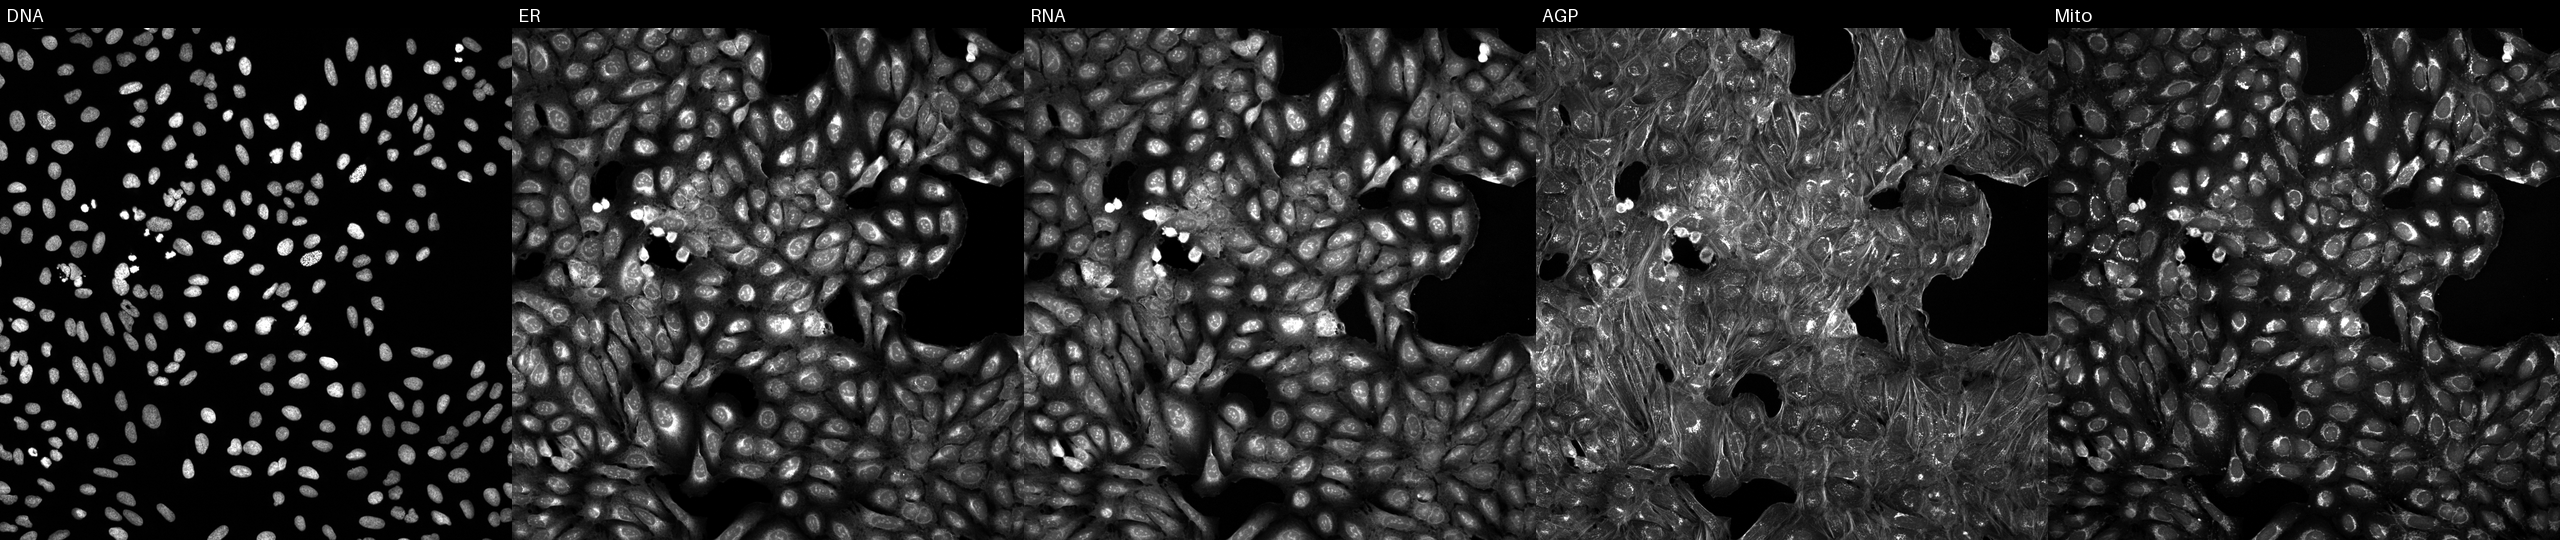
U2OS cells, Cell Painting assay, treated with DMSO vehicle only (negative control) (JUMP id JCP2022_033924). From left to right: Hoechst 33342, concanavalin A, SYTO 14, phalloidin and WGA, MitoTracker. Each panel is percentile-stretched 16-bit fluorescence.